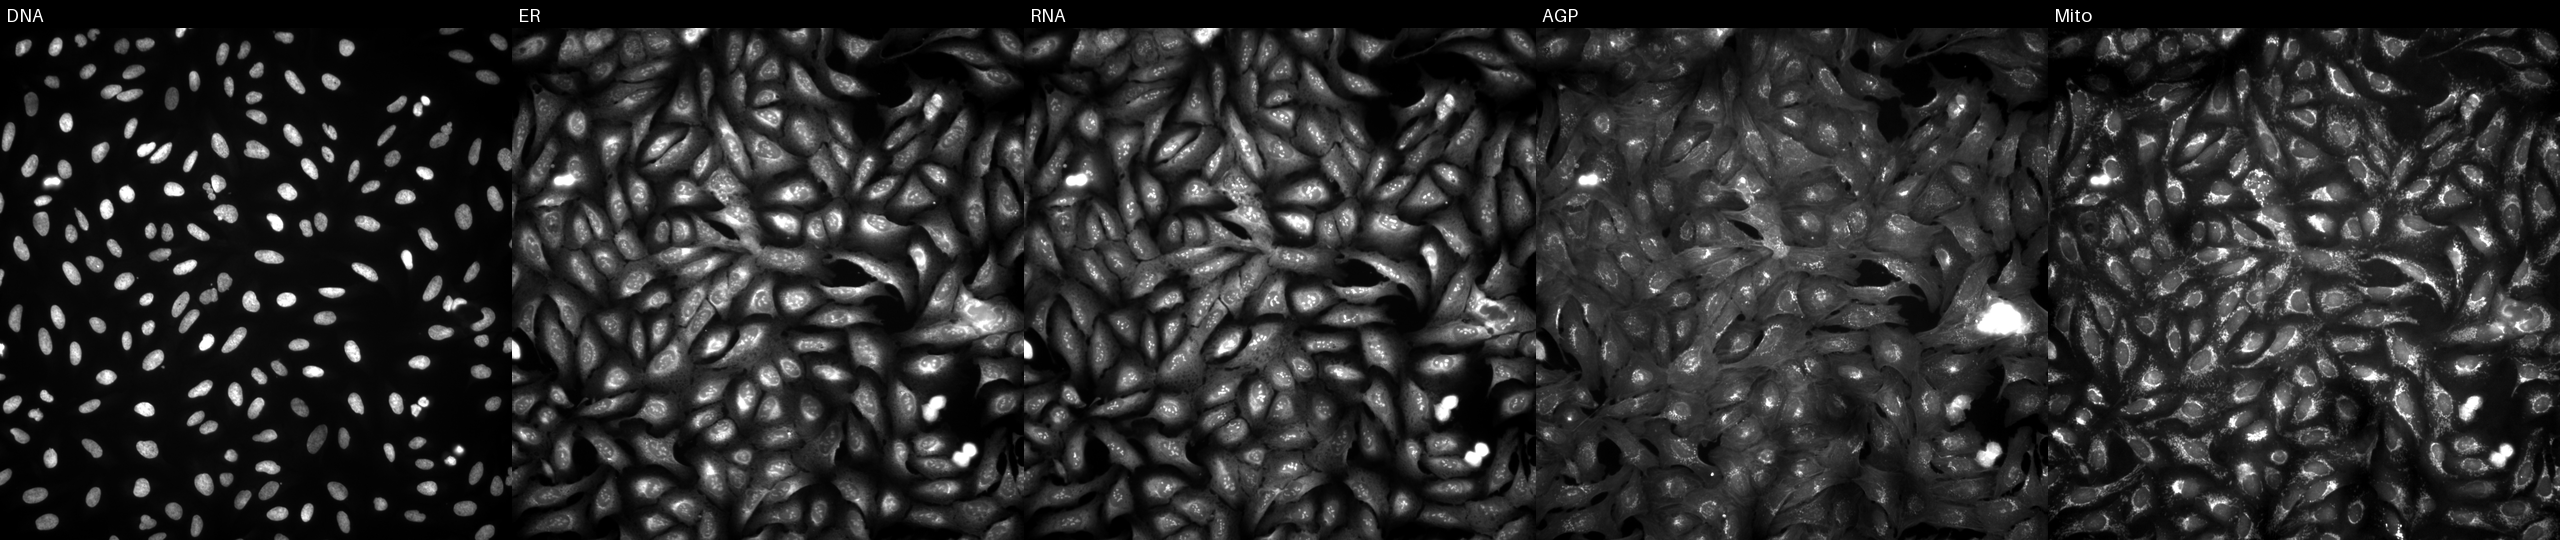
This image strip shows the five Cell Painting channels for a single field of U2OS cells overexpressing INTS7 via ORF transduction (JUMP id JCP2022_914755). Channels (left→right): Hoechst 33342, concanavalin A, SYTO 14, phalloidin and WGA, MitoTracker. Source 4, plate BR00121543, well A11.